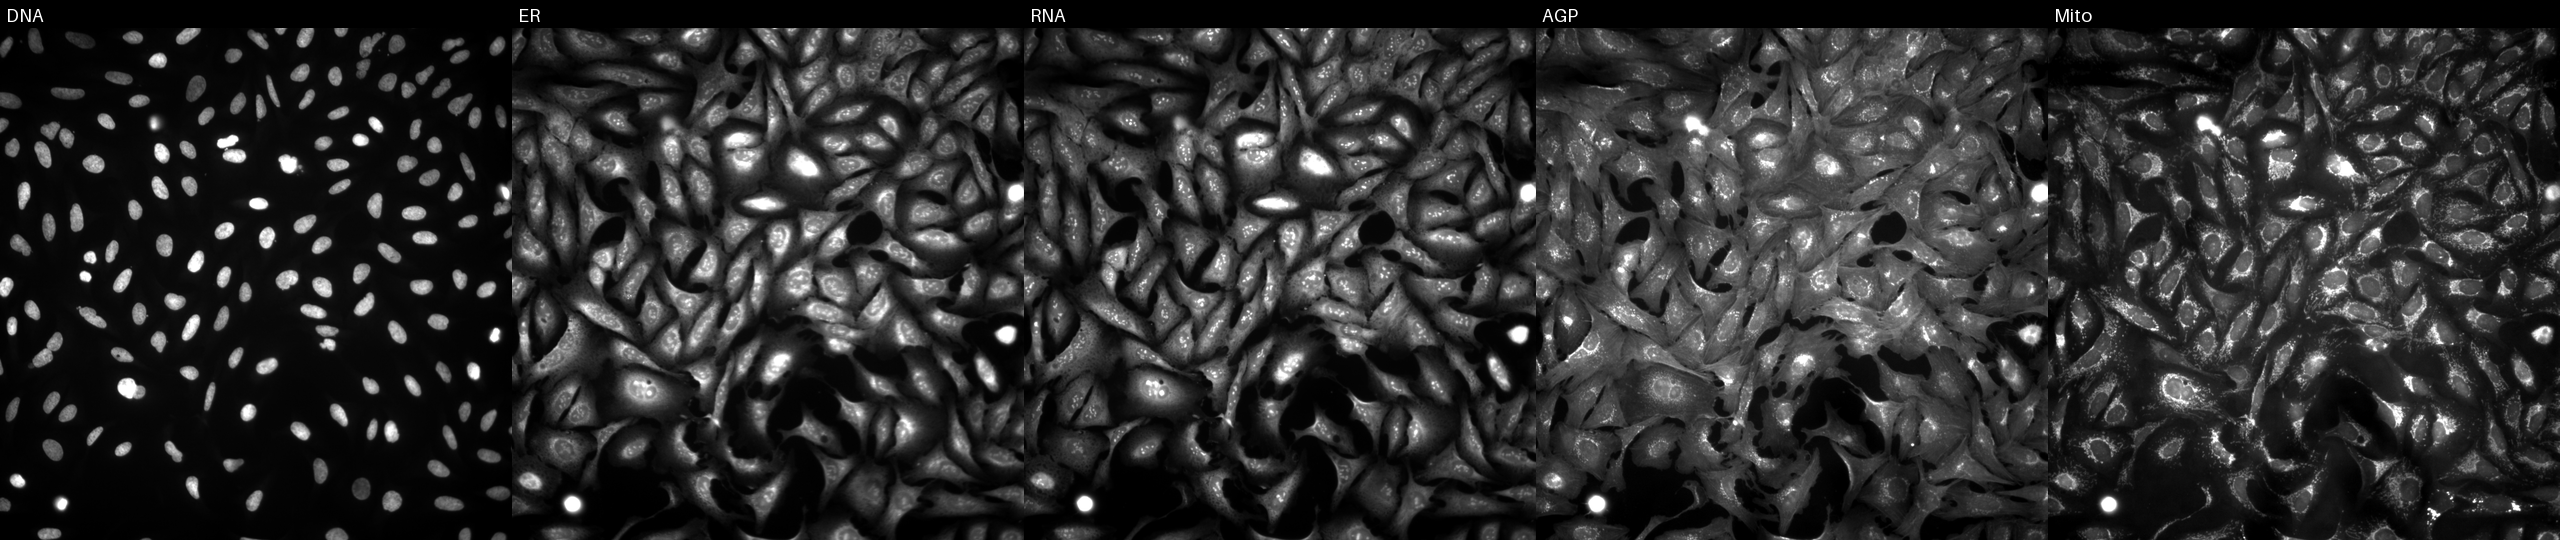
High-content fluorescence microscopy (Cell Painting). Cell line: U2OS. Perturbation: overexpressing RAPGEF4 via ORF transduction. The five panels, left to right, show Hoechst 33342, concanavalin A, SYTO 14, phalloidin and WGA, MitoTracker. Source 4, plate BR00121543, well A15.